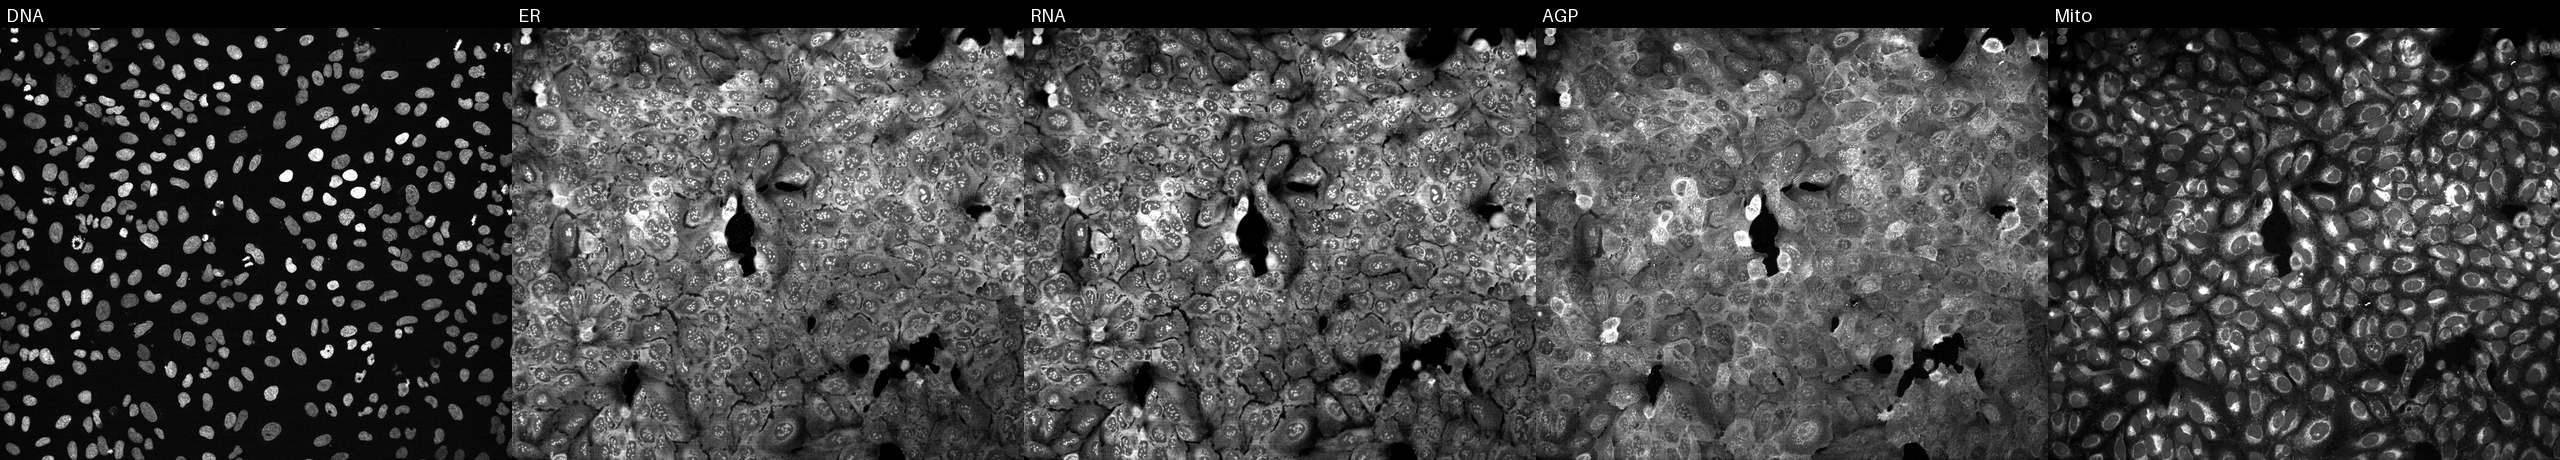
Five-channel Cell Painting image of U2OS cells CRISPR-edited to disrupt RGS9 (JUMP id JCP2022_805938). The five panels, left to right, show DNA (nuclei); ER (endoplasmic reticulum); RNA (nucleoli and cytoplasmic RNA); AGP (actin cytoskeleton, Golgi, and plasma membrane); Mito (mitochondria). Source 13, plate CP-CC9-R2-02, well N19.